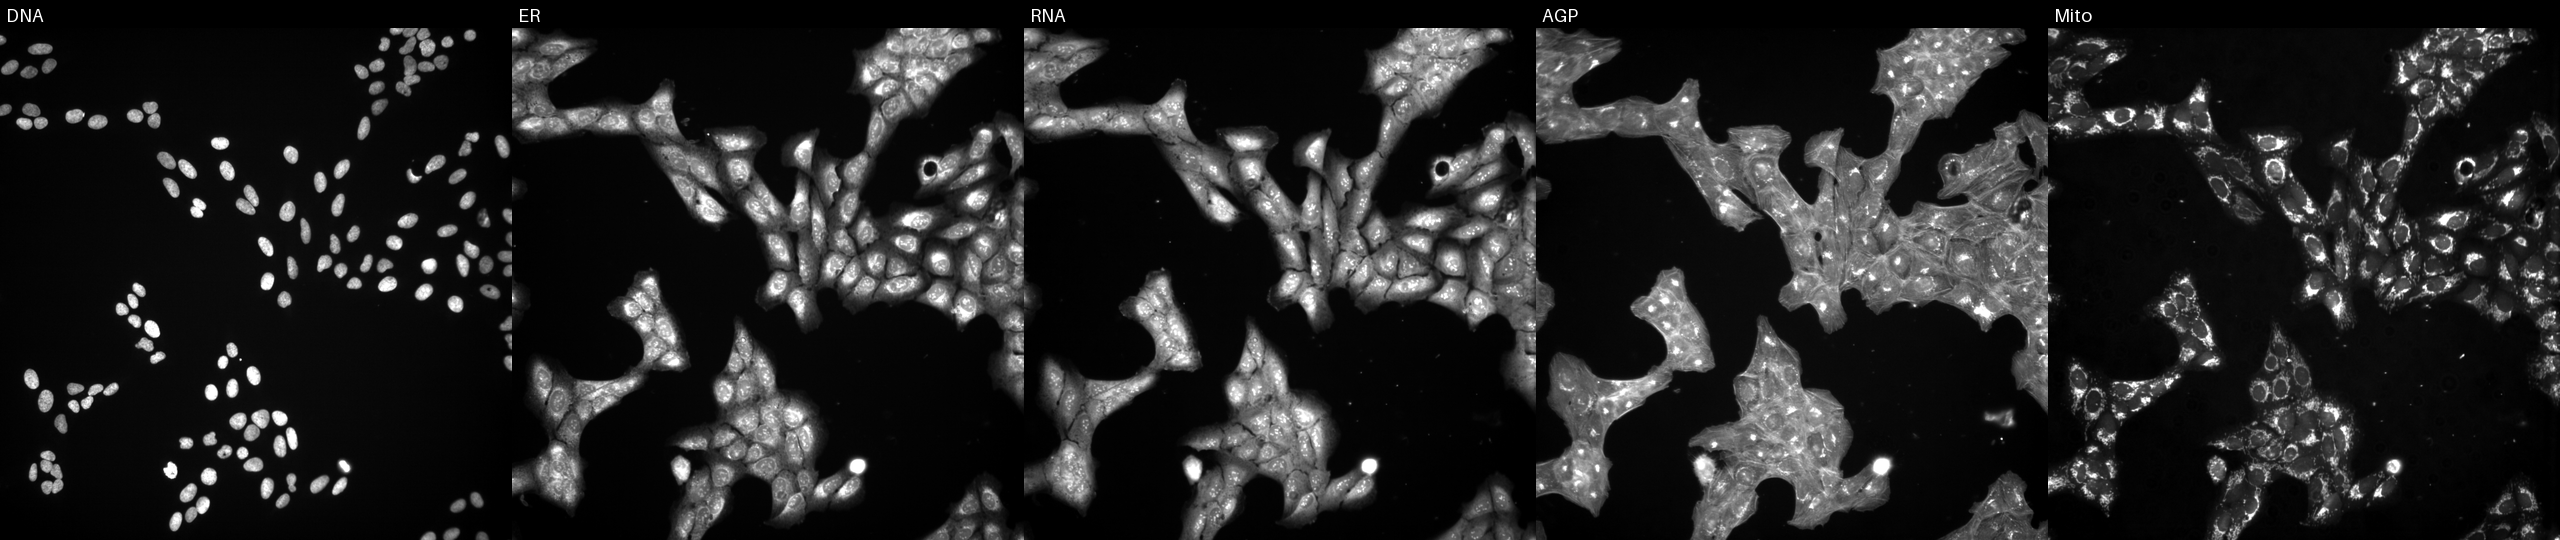
U2OS cells, Cell Painting assay, exposed to a small-molecule compound (InChIKey PHGFFEJXIZZVGW-UHFFFAOYSA-N) [SMILES: COc1ccc(-c2cc(-c3ccc(C)c(C)c3)[nH]c(=N)c2C#N)cc1] (JUMP id JCP2022_068571). Panels show, left to right, DNA (nuclei); ER (endoplasmic reticulum); RNA (nucleoli and cytoplasmic RNA); AGP (actin cytoskeleton, Golgi, and plasma membrane); Mito (mitochondria). Each panel is percentile-stretched 16-bit fluorescence.